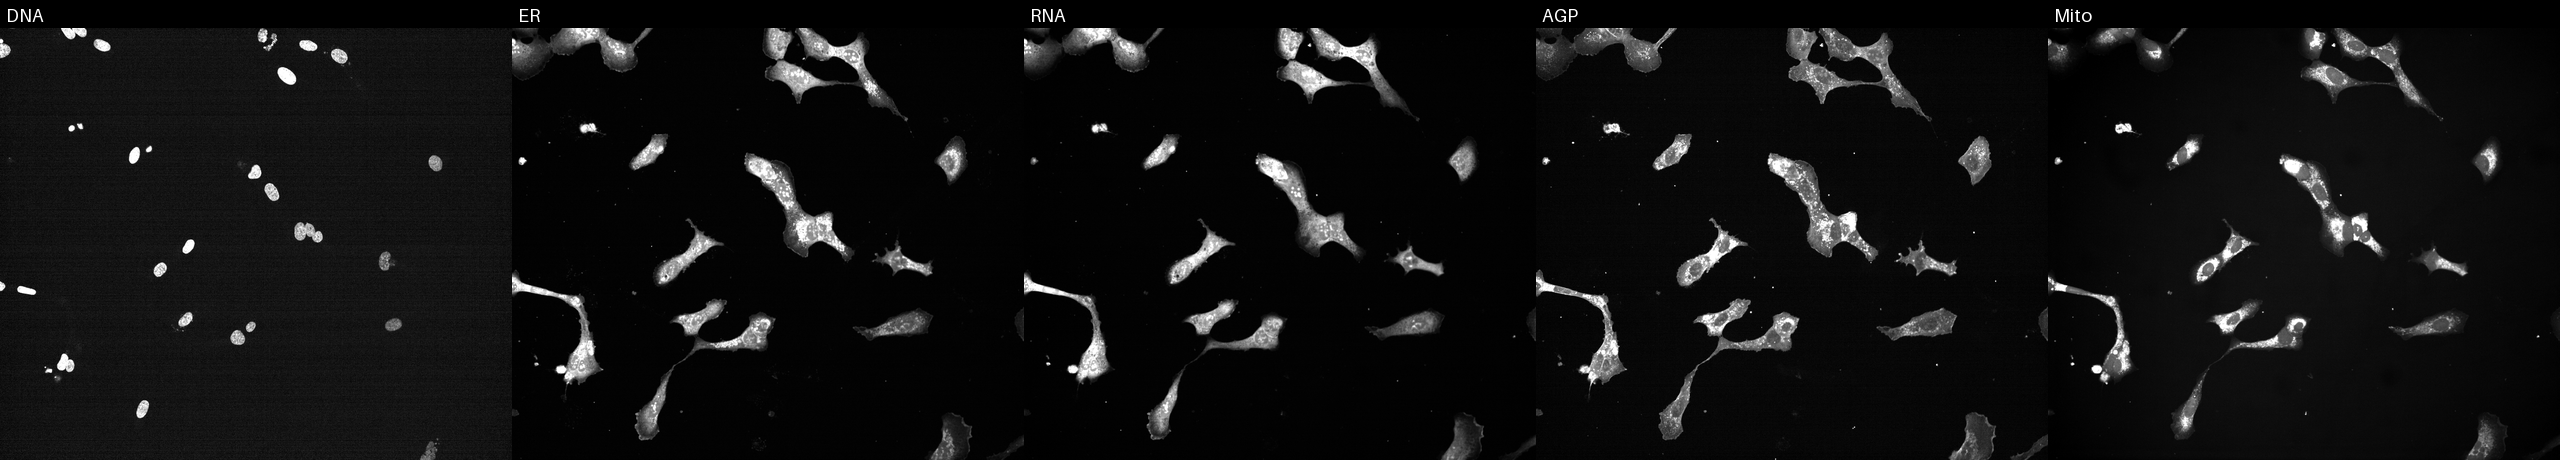
U2OS cells, Cell Painting assay, perturbed with a small-molecule compound (InChIKey XQVVPGYIWAGRNI-UHFFFAOYSA-N). The five panels, left to right, show DNA (nuclei); ER (endoplasmic reticulum); RNA (nucleoli and cytoplasmic RNA); AGP (actin cytoskeleton, Golgi, and plasma membrane); Mito (mitochondria). Each panel is percentile-stretched 16-bit fluorescence.